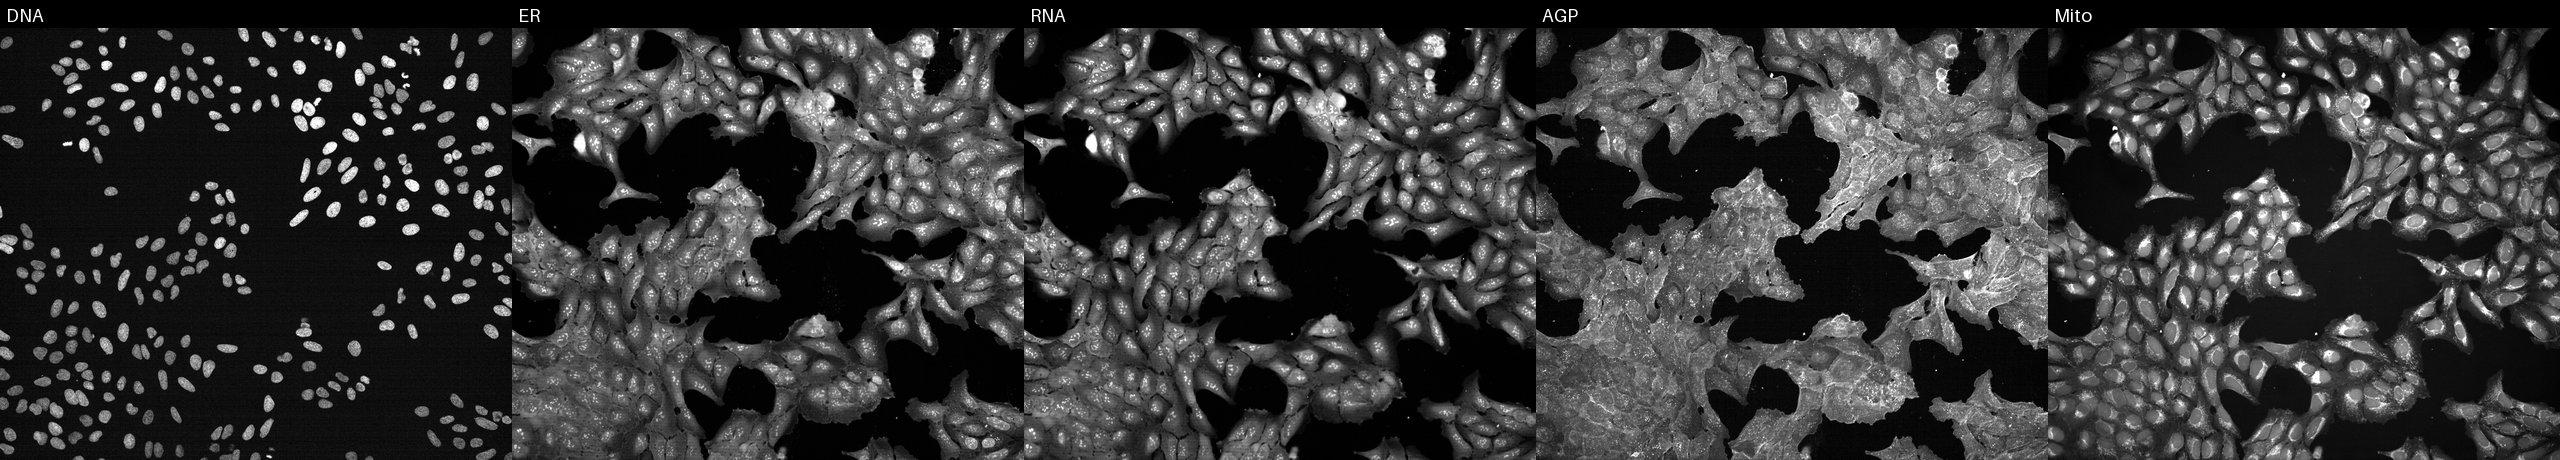
Five-channel Cell Painting image of U2OS cells exposed to DMSO alone as a negative control. From left to right: DNA (nuclei); ER (endoplasmic reticulum); RNA (nucleoli and cytoplasmic RNA); AGP (actin cytoskeleton, Golgi, and plasma membrane); Mito (mitochondria). Source 7, plate CP2-SC1-25, well L10.